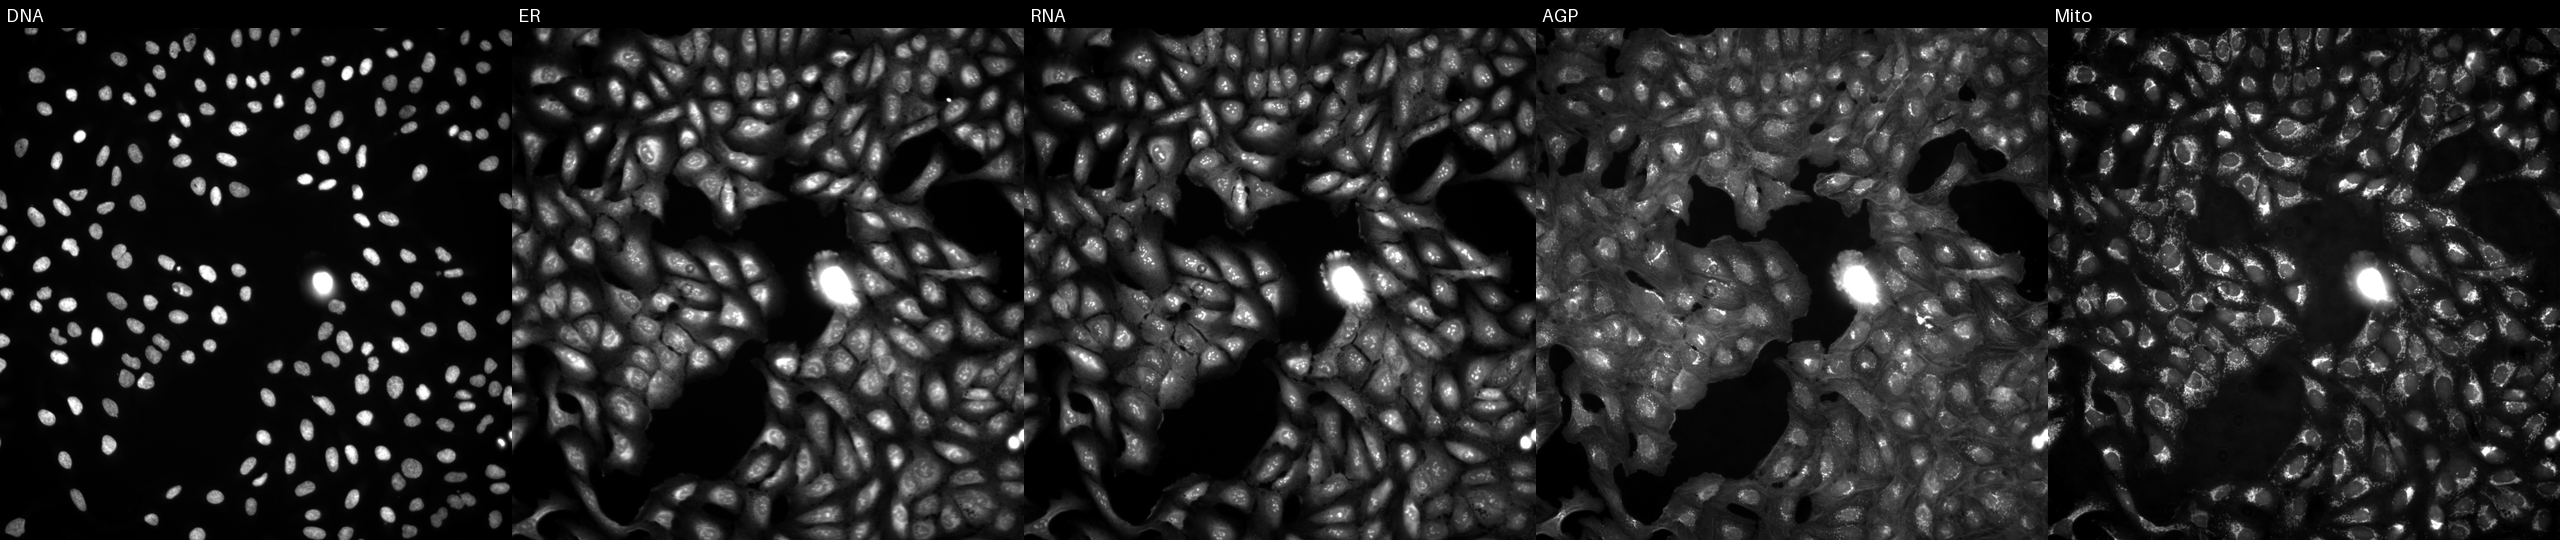
This image strip shows the five Cell Painting channels for a single field of U2OS cells untreated (empty-well control). From left to right: DNA, ER, RNA, AGP, and Mito. Source 4, plate BR00124793, well O07.